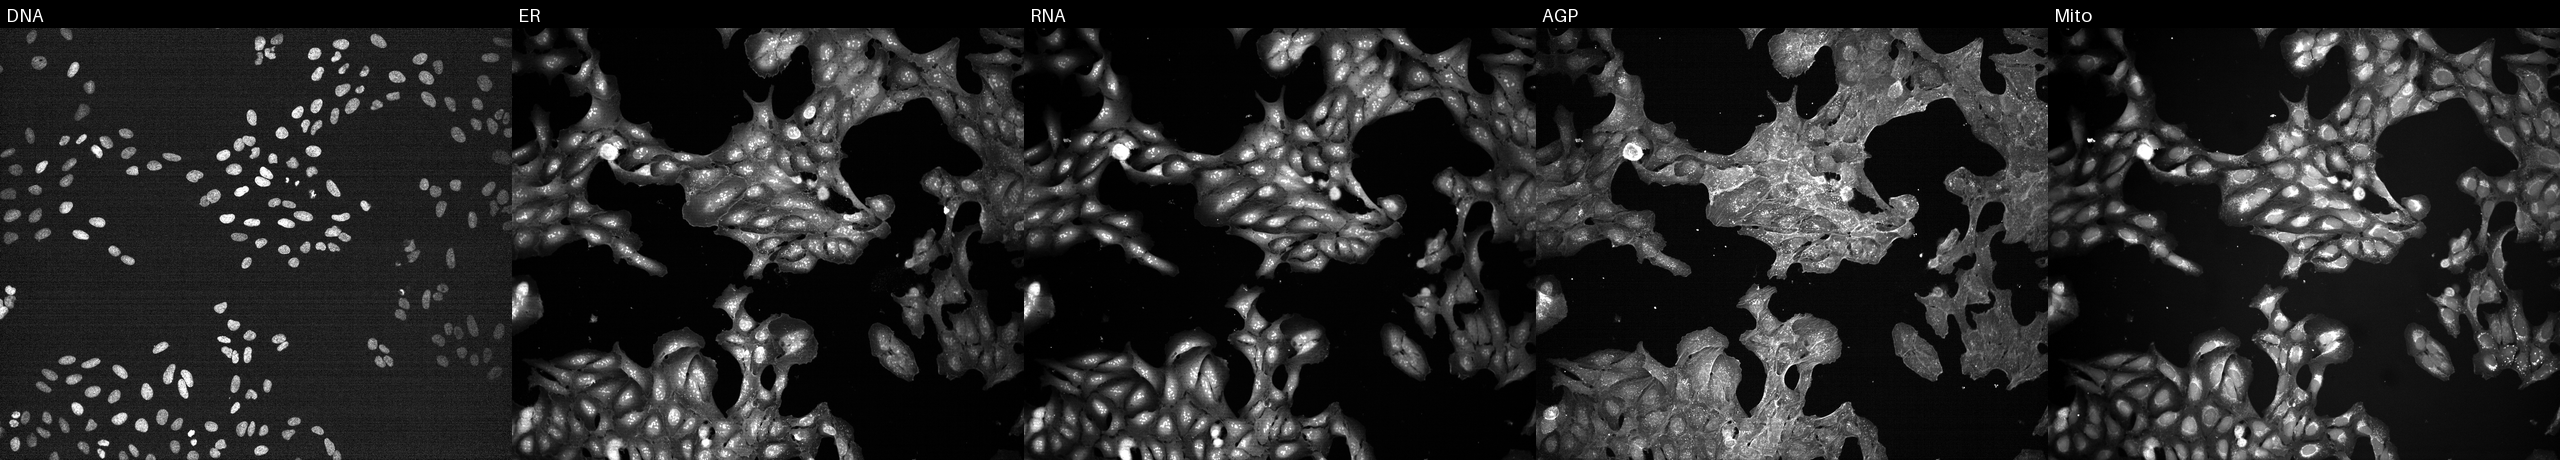
The five panels, left to right, show Hoechst 33342, concanavalin A, SYTO 14, phalloidin and WGA, MitoTracker. U2OS osteosarcoma cells perturbed with a small-molecule compound (JUMP id JCP2022_112702). Cell Painting assay, JUMP-CP dataset.